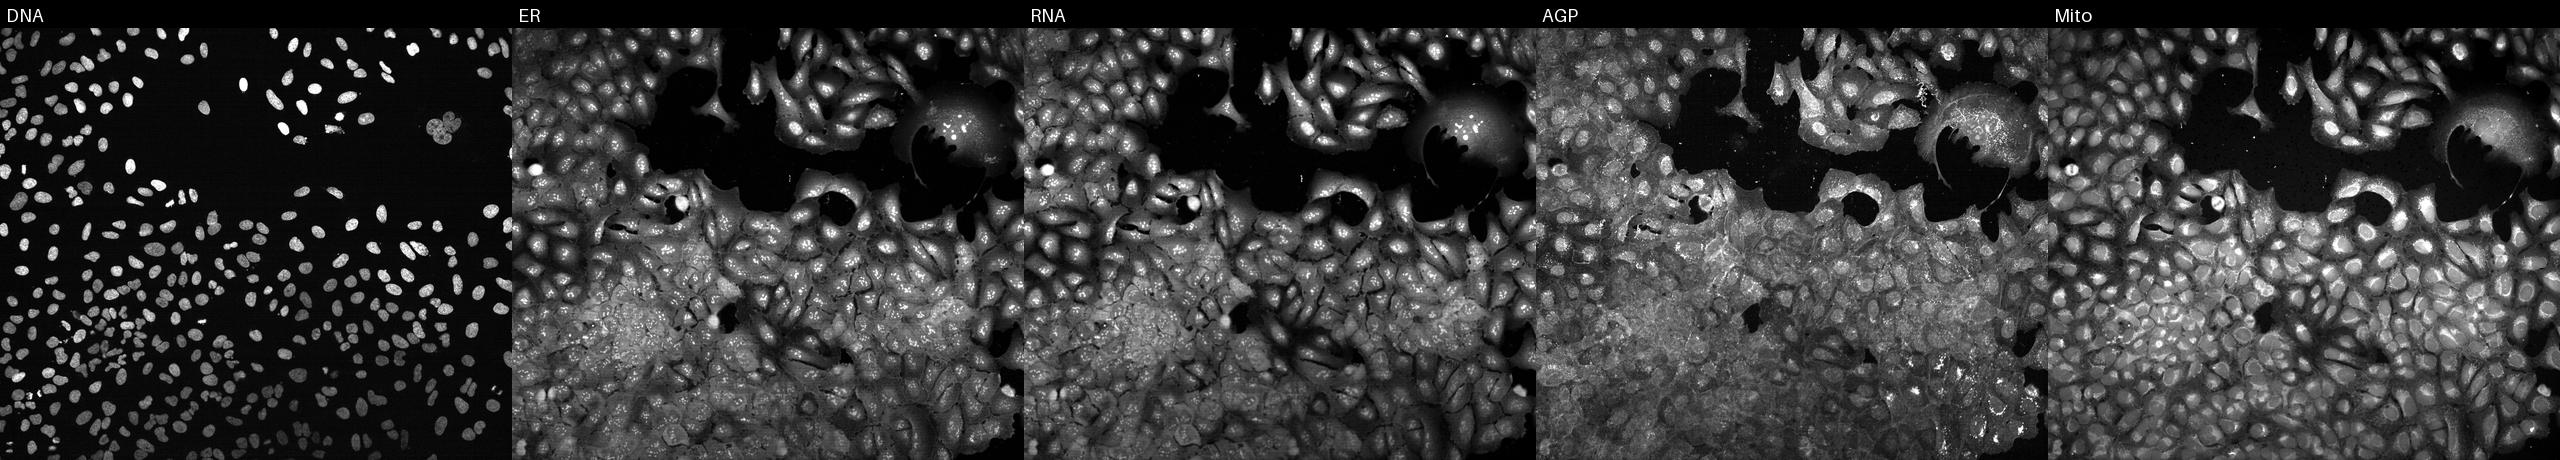
JUMP Cell Painting — CRISPR plate. U2OS cells CRISPR-edited to disrupt GALNT18. The five panels, left to right, show DNA, ER, RNA, AGP, and Mito. Source 13, plate CP-CC9-R1-01, well N06.